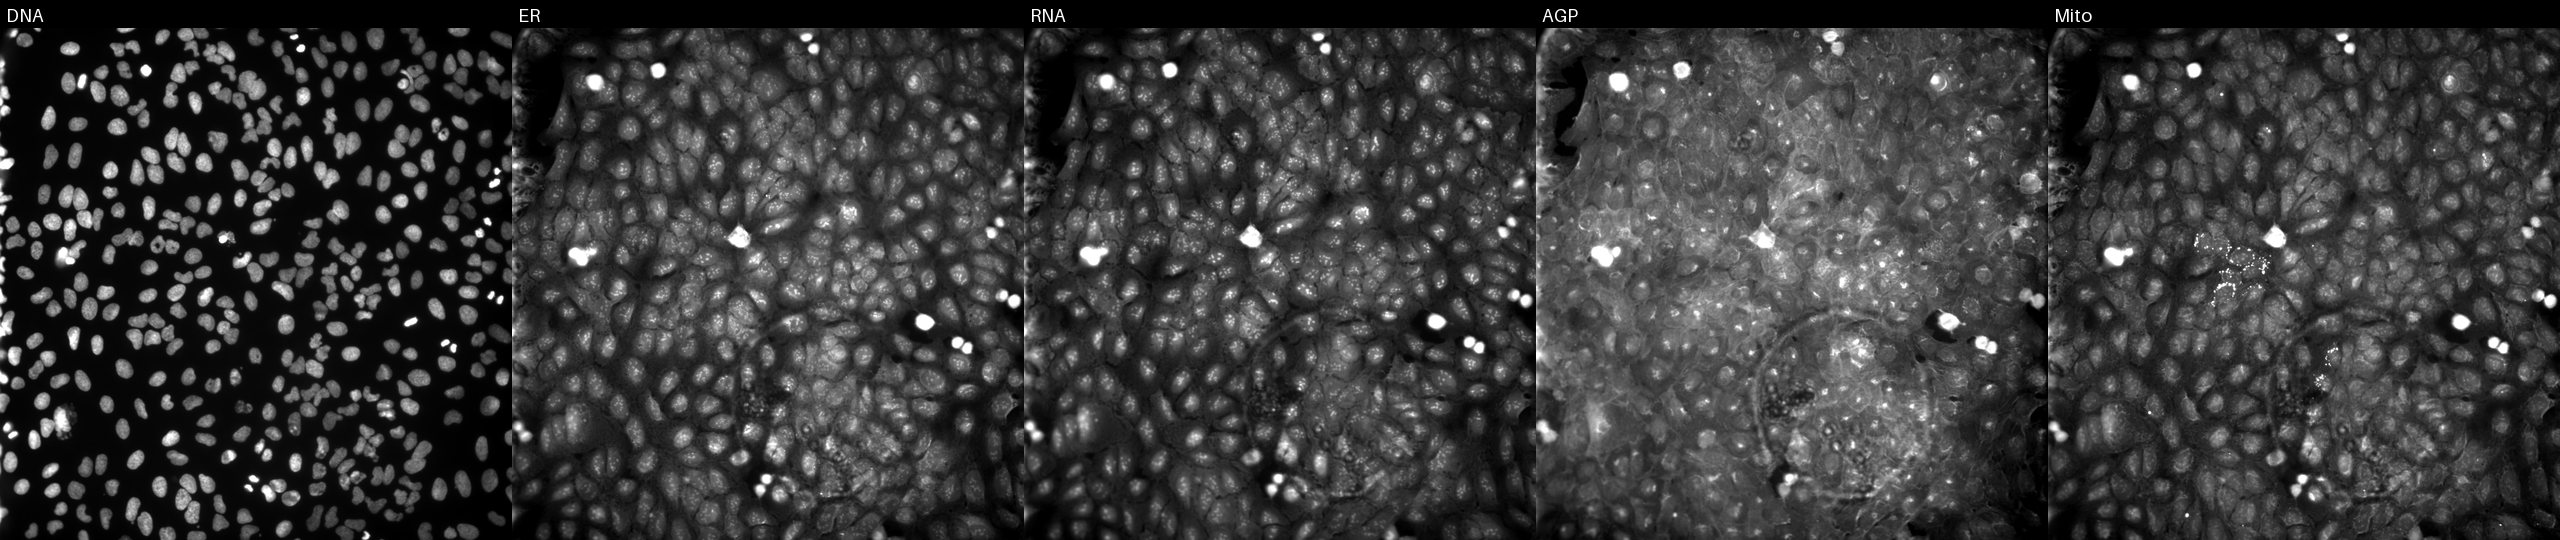
From left to right: Hoechst 33342, concanavalin A, SYTO 14, phalloidin and WGA, MitoTracker. U2OS osteosarcoma cells exposed to a small-molecule compound (InChIKey WKHZDFXXVNGQBR-UHFFFAOYSA-N). Cell Painting assay, JUMP-CP dataset.